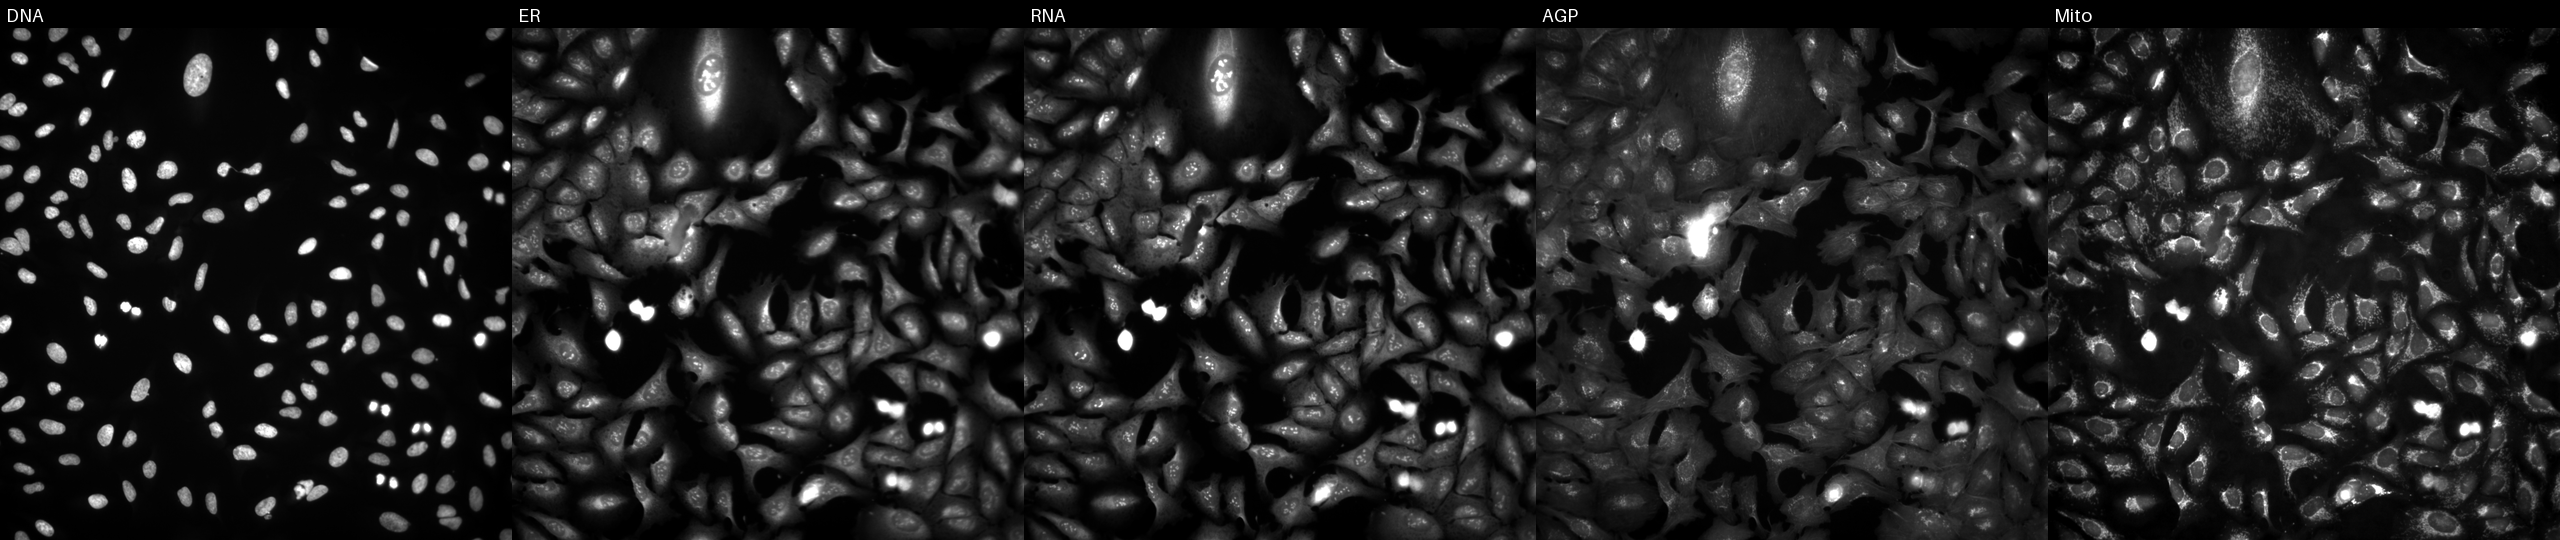
The five panels, left to right, show DNA (nuclei); ER (endoplasmic reticulum); RNA (nucleoli and cytoplasmic RNA); AGP (actin cytoskeleton, Golgi, and plasma membrane); Mito (mitochondria). U2OS osteosarcoma cells transduced with an ORF construct for CDC20 (JUMP id JCP2022_900248). Cell Painting assay, JUMP-CP dataset. Source 4, plate BR00124787, well L21.